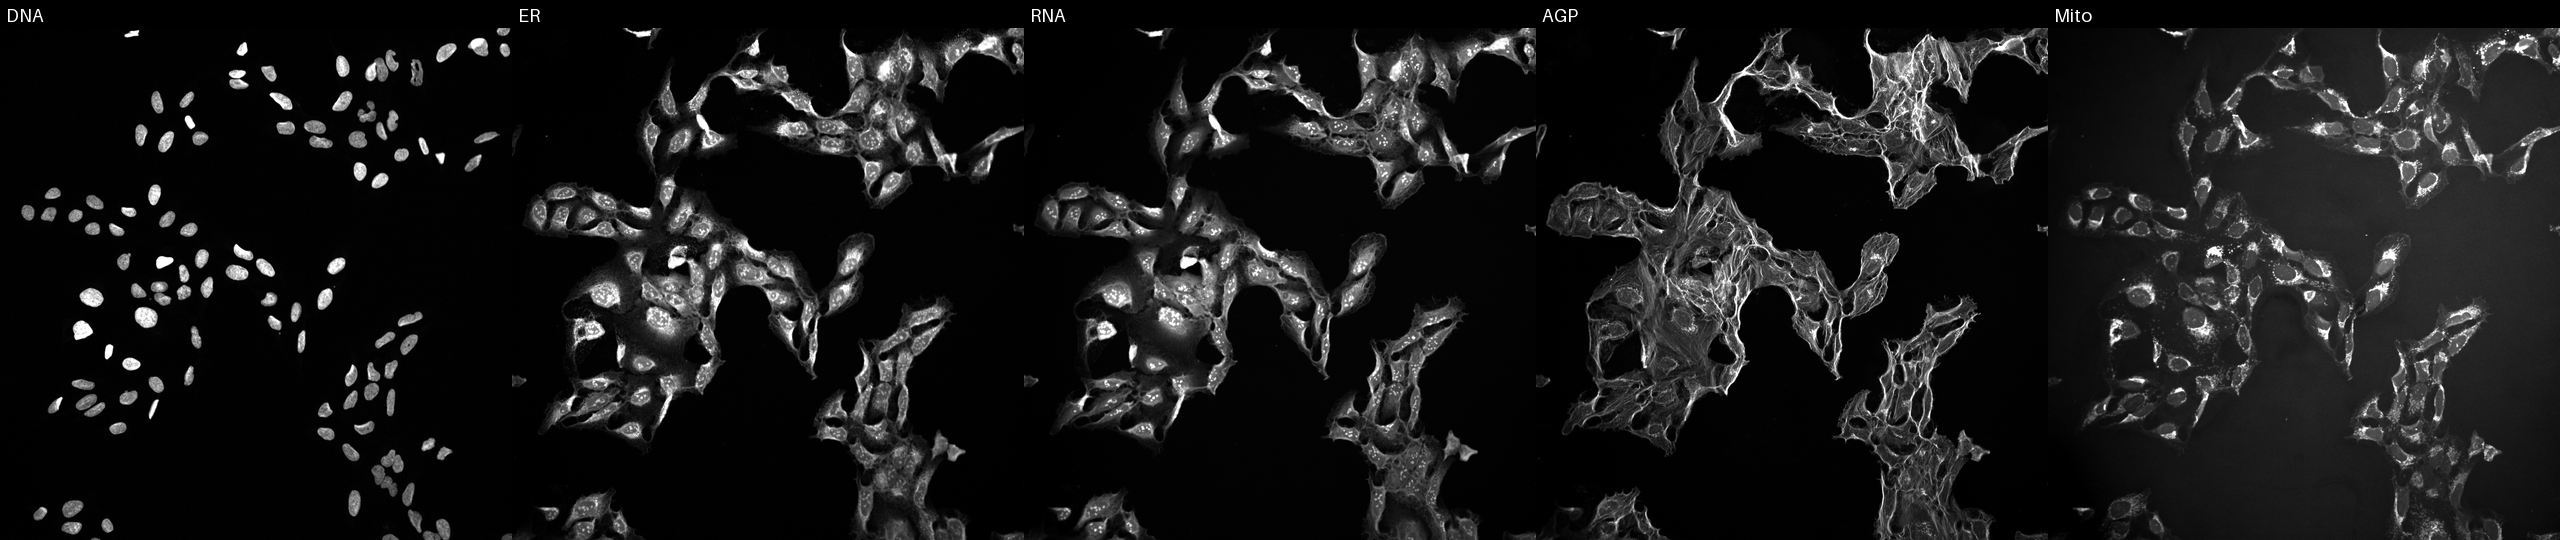
JUMP Cell Painting — TARGET2 plate. U2OS cells exposed to a small-molecule compound (InChIKey TZDUHAJSIBHXDL-UHFFFAOYSA-N) (JUMP id JCP2022_087693). Panels show, left to right, DNA (nuclei); ER (endoplasmic reticulum); RNA (nucleoli and cytoplasmic RNA); AGP (actin cytoskeleton, Golgi, and plasma membrane); Mito (mitochondria).